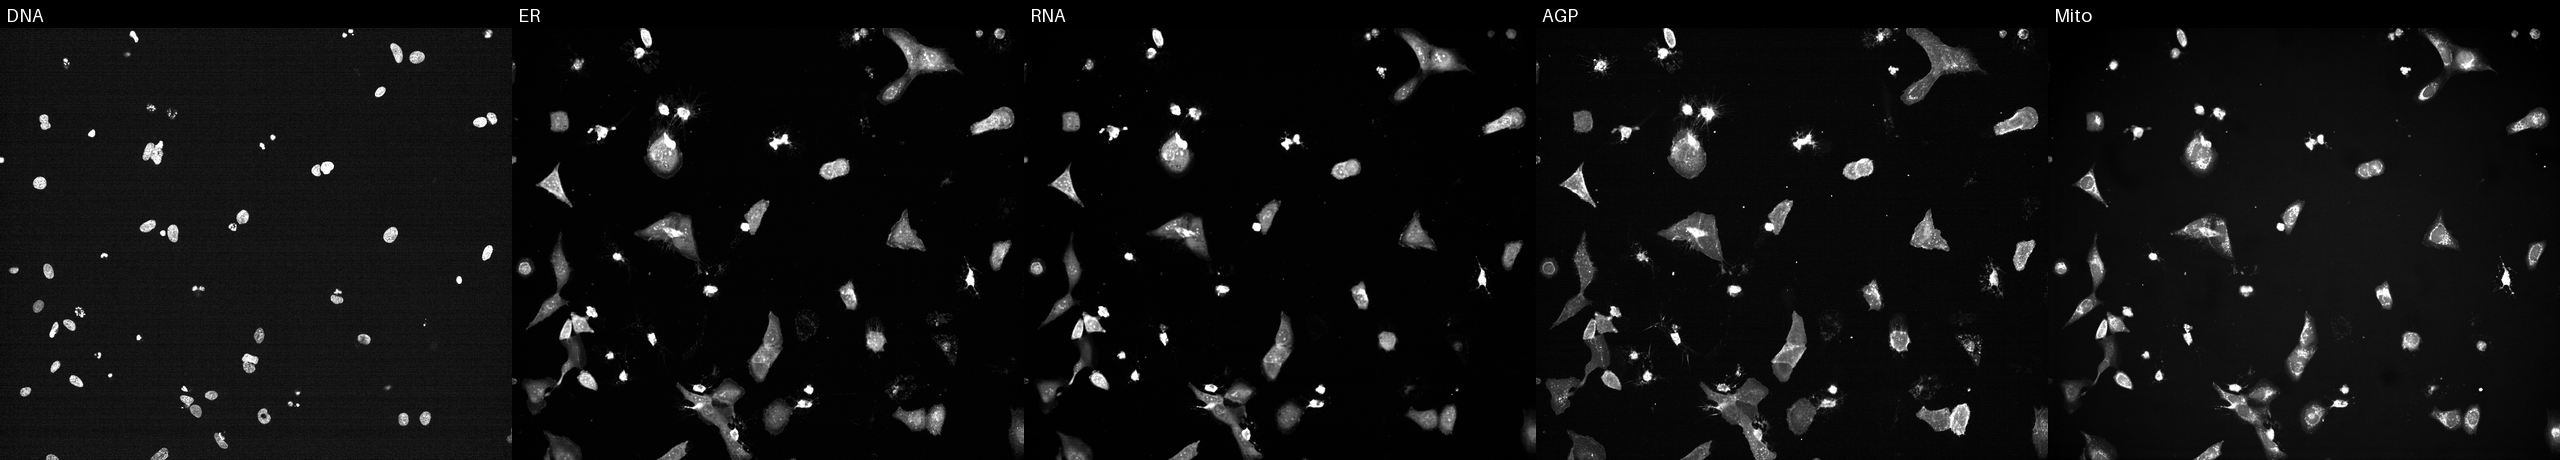
From left to right: Hoechst 33342, concanavalin A, SYTO 14, phalloidin and WGA, MitoTracker. U2OS osteosarcoma cells exposed to a small-molecule compound (InChIKey AYCPARAPKDAOEN-UHFFFAOYSA-N). Cell Painting assay, JUMP-CP dataset. Source 7, plate CP3-SC1-25, well H08.